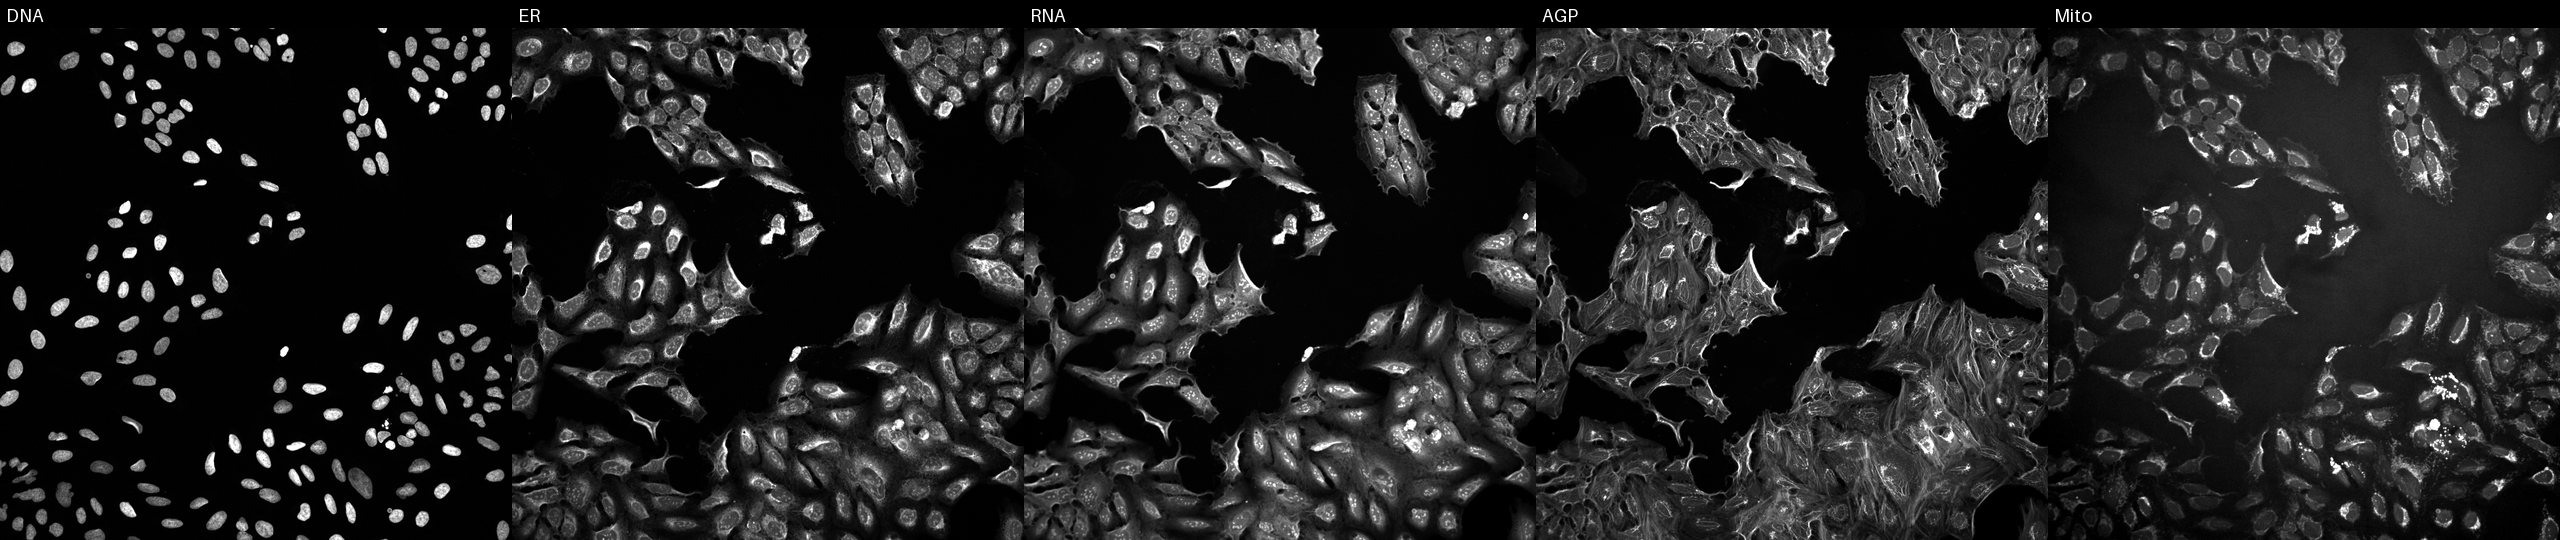
High-content fluorescence microscopy (Cell Painting). Cell line: U2OS. Perturbation: treated with DMSO vehicle only (negative control). Channels (left→right): DNA, ER, RNA, AGP, and Mito.